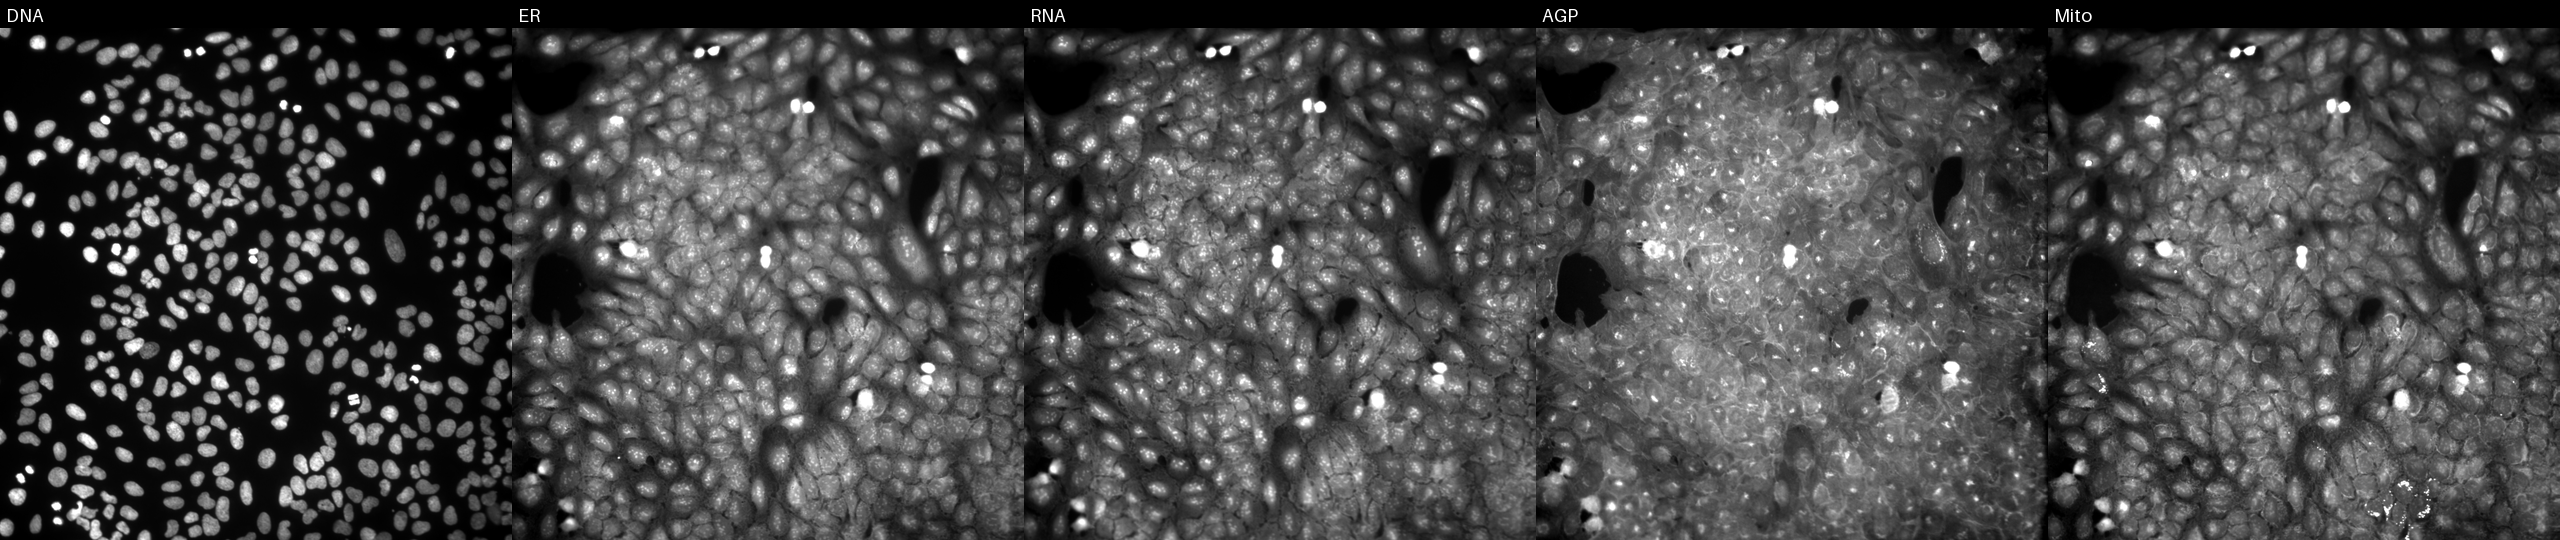
U2OS cells, Cell Painting assay, perturbed with a small-molecule compound (InChIKey BCDYFWFMQLBQFC-UHFFFAOYSA-N). From left to right: Hoechst 33342, concanavalin A, SYTO 14, phalloidin and WGA, MitoTracker. Each panel is percentile-stretched 16-bit fluorescence.